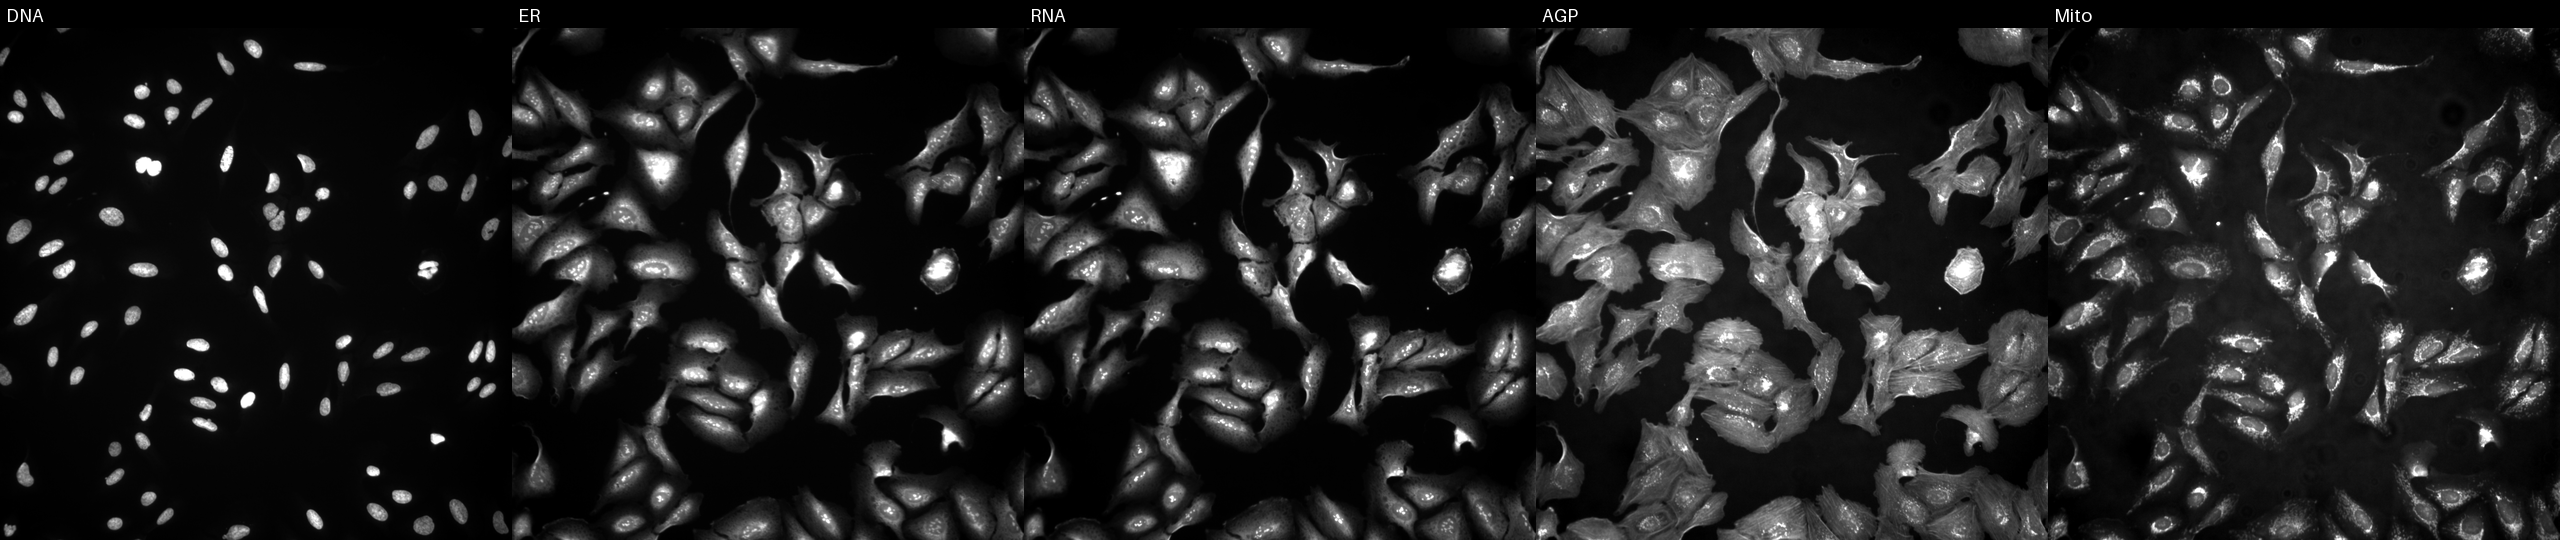
High-content fluorescence microscopy (Cell Painting). Cell line: U2OS. Perturbation: with C1orf21 overexpressed (ORF) (JUMP id JCP2022_903968). From left to right: Hoechst 33342, concanavalin A, SYTO 14, phalloidin and WGA, MitoTracker. Source 4, plate BR00124784, well H12.